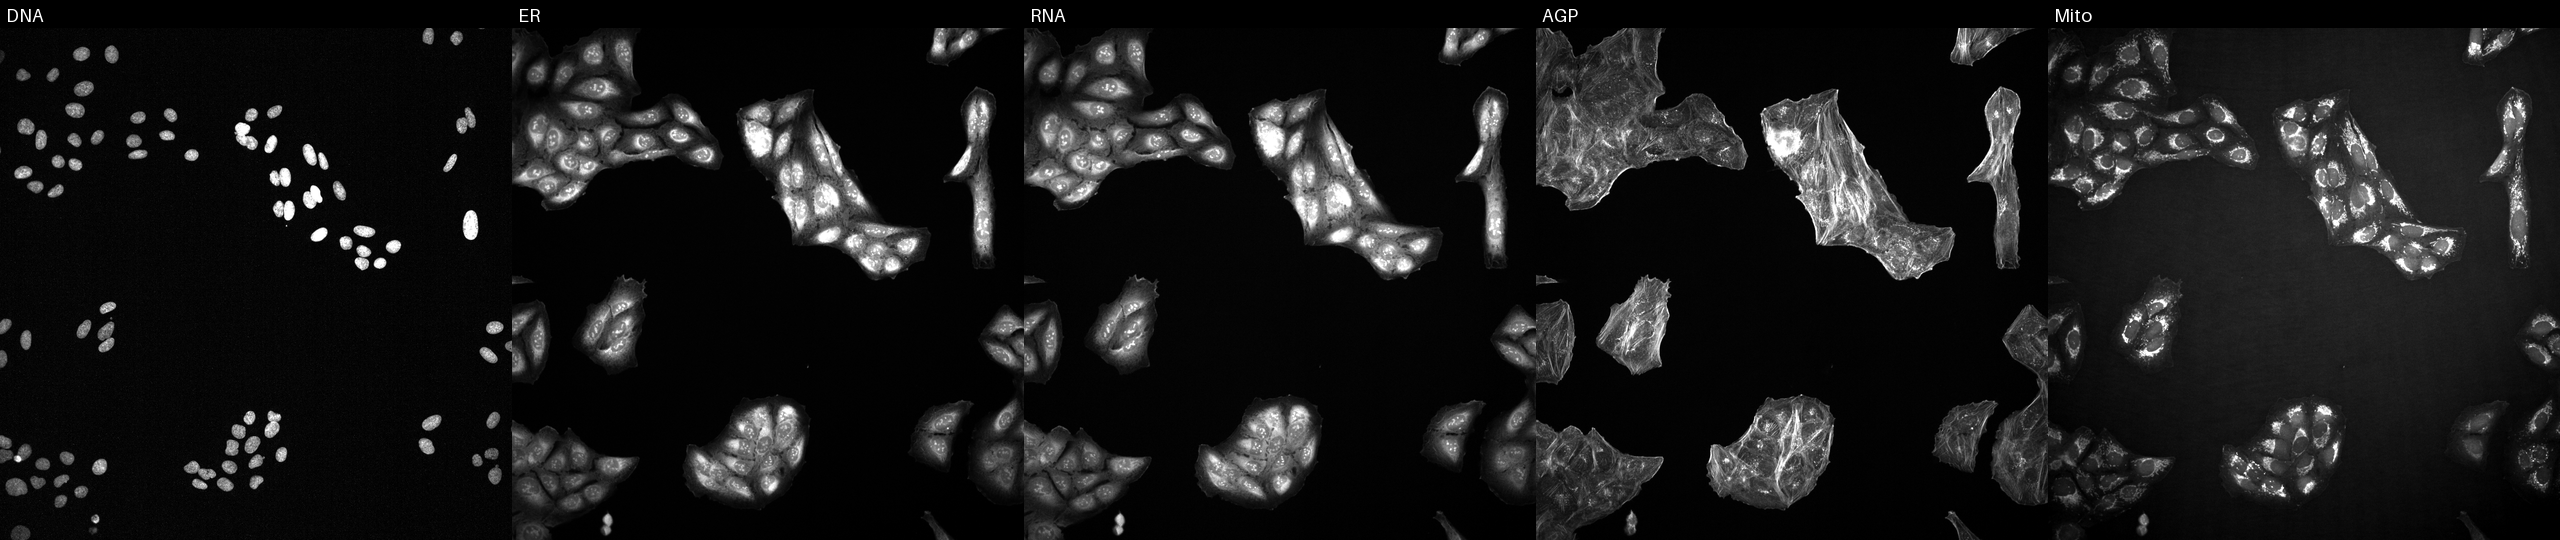
JUMP Cell Painting — TARGET2 plate. U2OS cells perturbed with a small-molecule compound (InChIKey MJVAVZPDRWSRRC-UHFFFAOYSA-N) [SMILES: CC1=CC(=O)c2ccccc2C1=O] (JUMP id JCP2022_054618). The five panels, left to right, show Hoechst 33342, concanavalin A, SYTO 14, phalloidin and WGA, MitoTracker. Source 2, plate 1053600674, well H05.